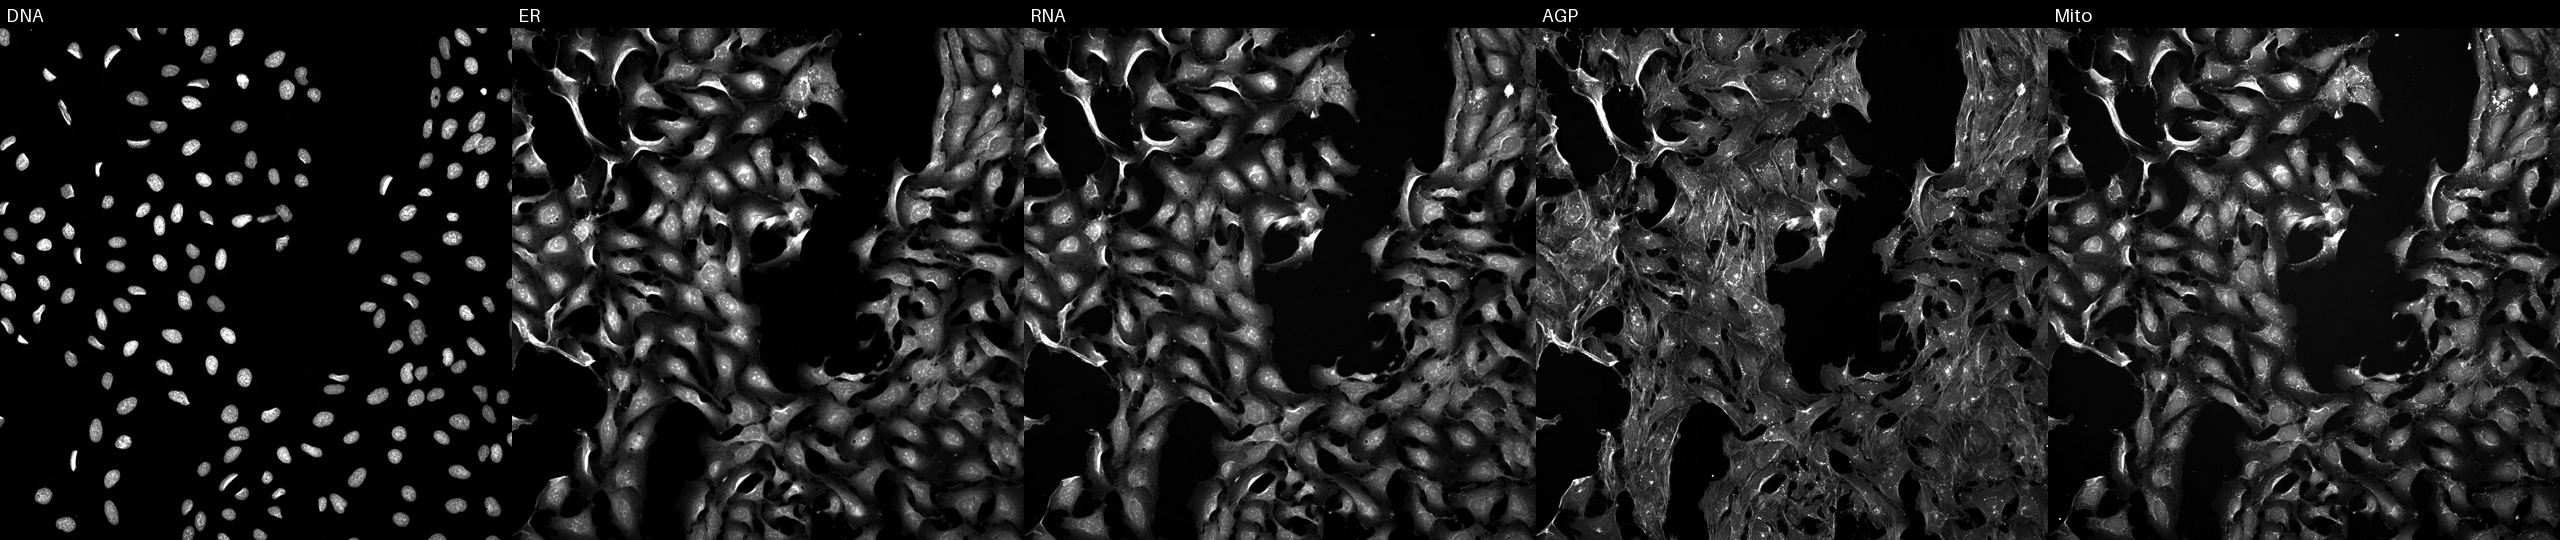
High-content fluorescence microscopy (Cell Painting). Cell line: U2OS. Perturbation: exposed to the positive-control compound FK-866 (JUMP id JCP2022_046054). Panels show, left to right, Hoechst 33342, concanavalin A, SYTO 14, phalloidin and WGA, MitoTracker.